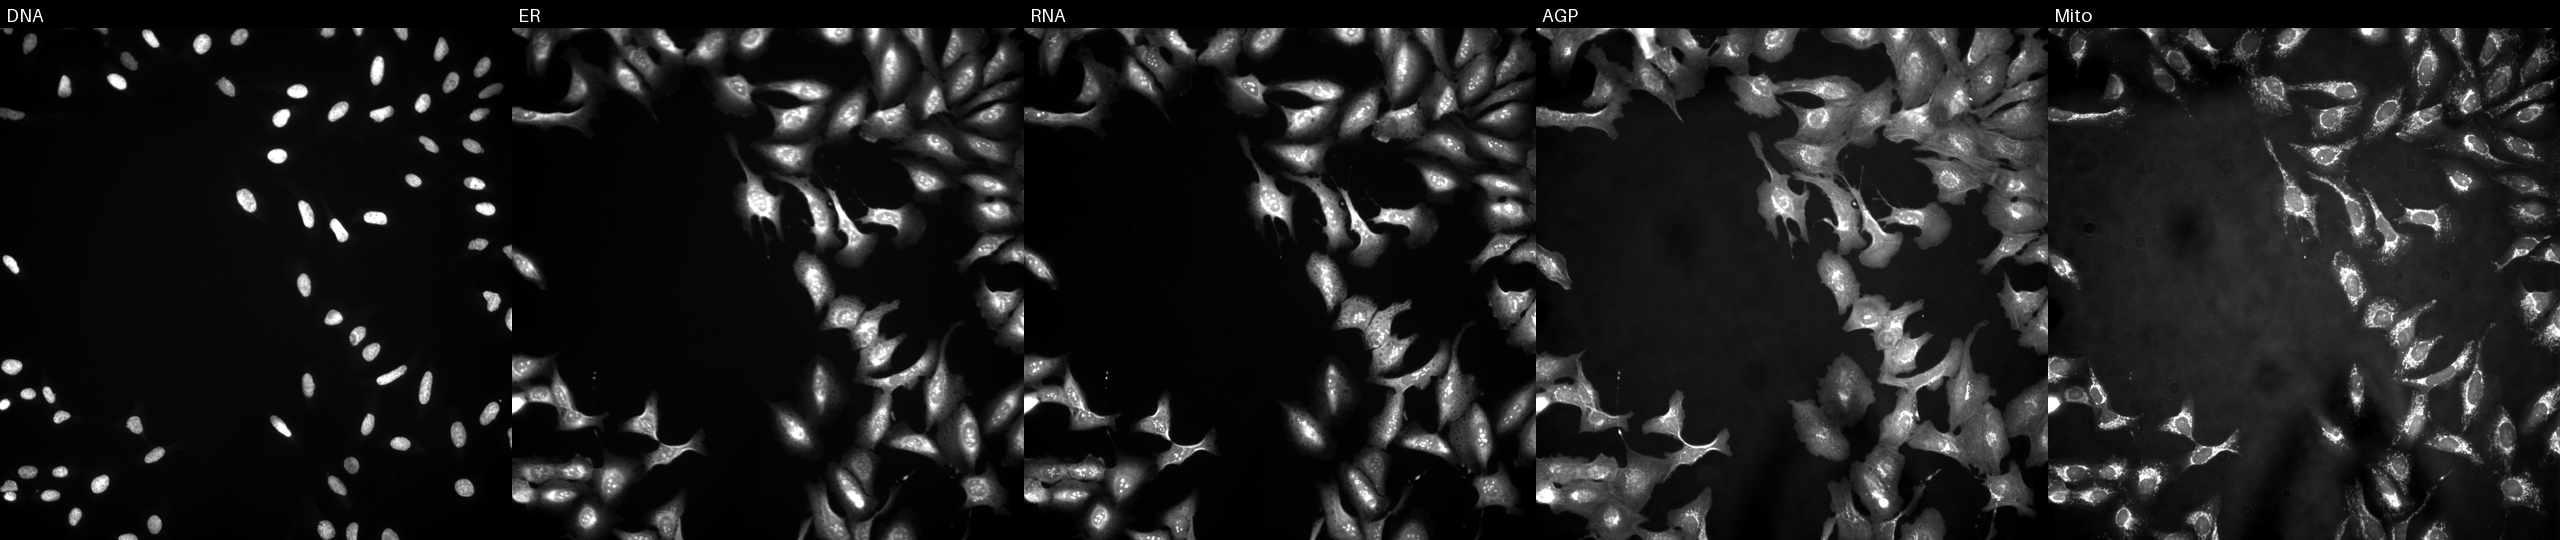
U2OS cells, Cell Painting assay, transduced with an ORF construct for ZBTB44. From left to right: DNA (nuclei); ER (endoplasmic reticulum); RNA (nucleoli and cytoplasmic RNA); AGP (actin cytoskeleton, Golgi, and plasma membrane); Mito (mitochondria). Each panel is percentile-stretched 16-bit fluorescence.